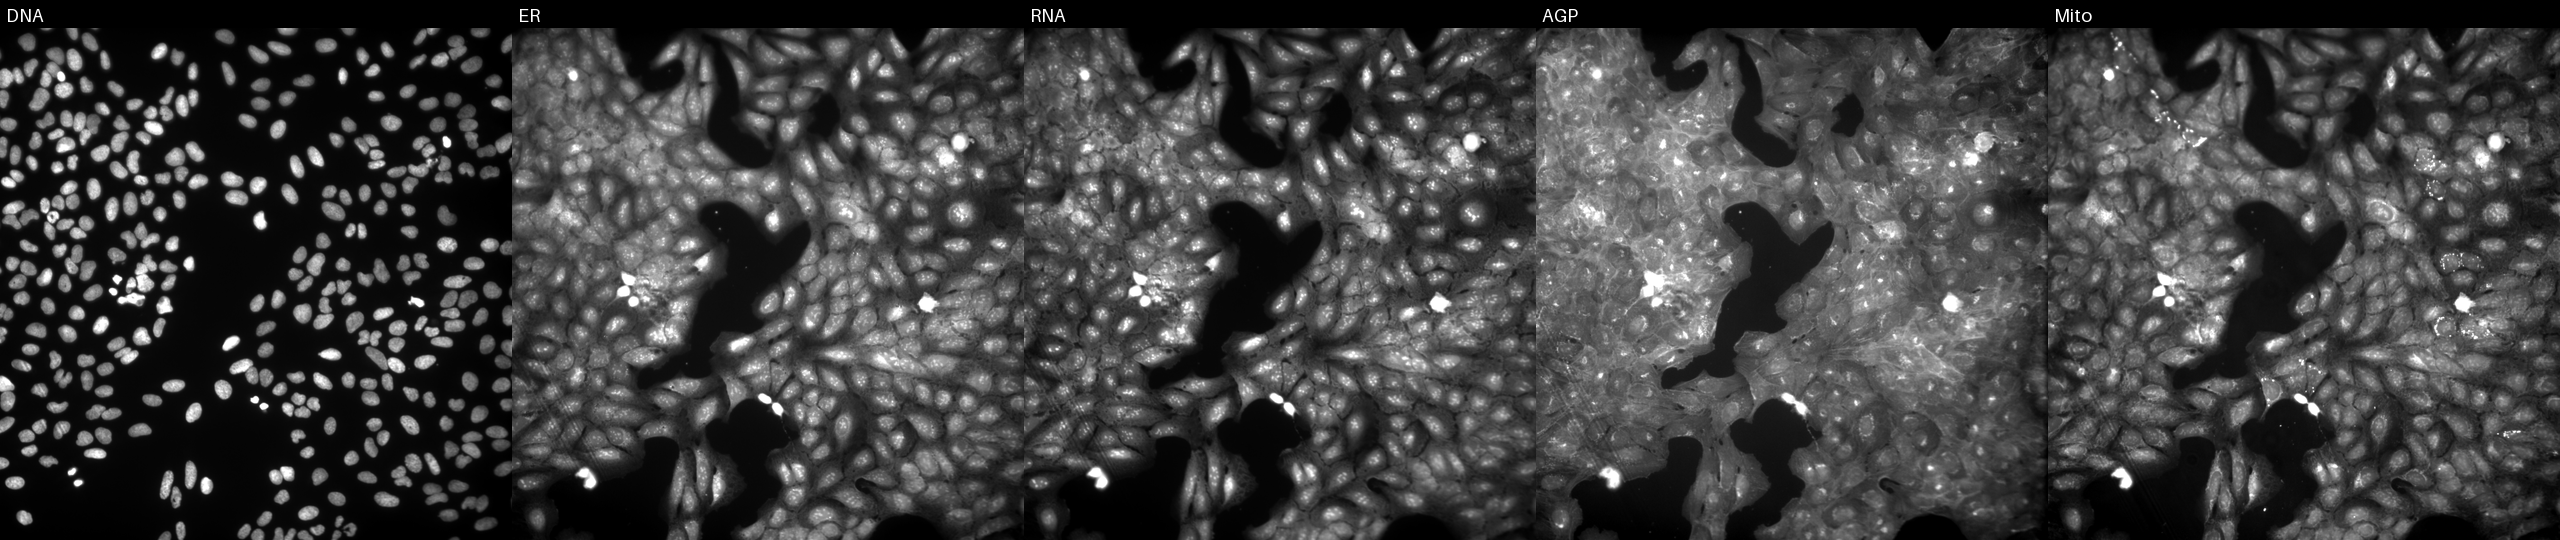
High-content fluorescence microscopy (Cell Painting). Cell line: U2OS. Perturbation: treated with a small-molecule compound (InChIKey GYBAWTQZWMDORM-UHFFFAOYSA-N) (JUMP id JCP2022_028474). From left to right: Hoechst 33342, concanavalin A, SYTO 14, phalloidin and WGA, MitoTracker.